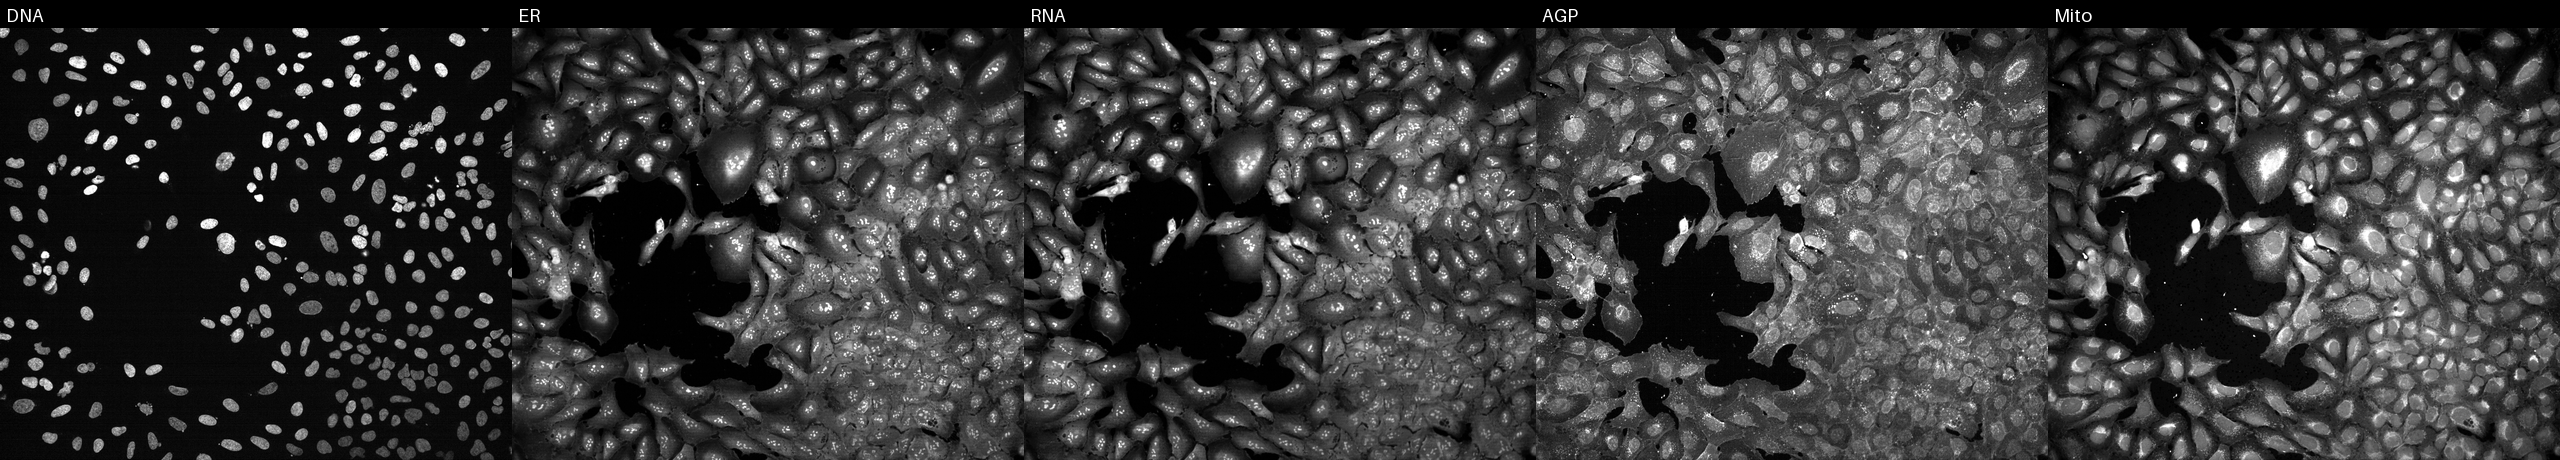
Five-channel Cell Painting image of U2OS cells following CRISPR knockout of PRSS54. Channels (left→right): Hoechst 33342, concanavalin A, SYTO 14, phalloidin and WGA, MitoTracker. Source 13, plate CP-CC9-R1-01, well A20.